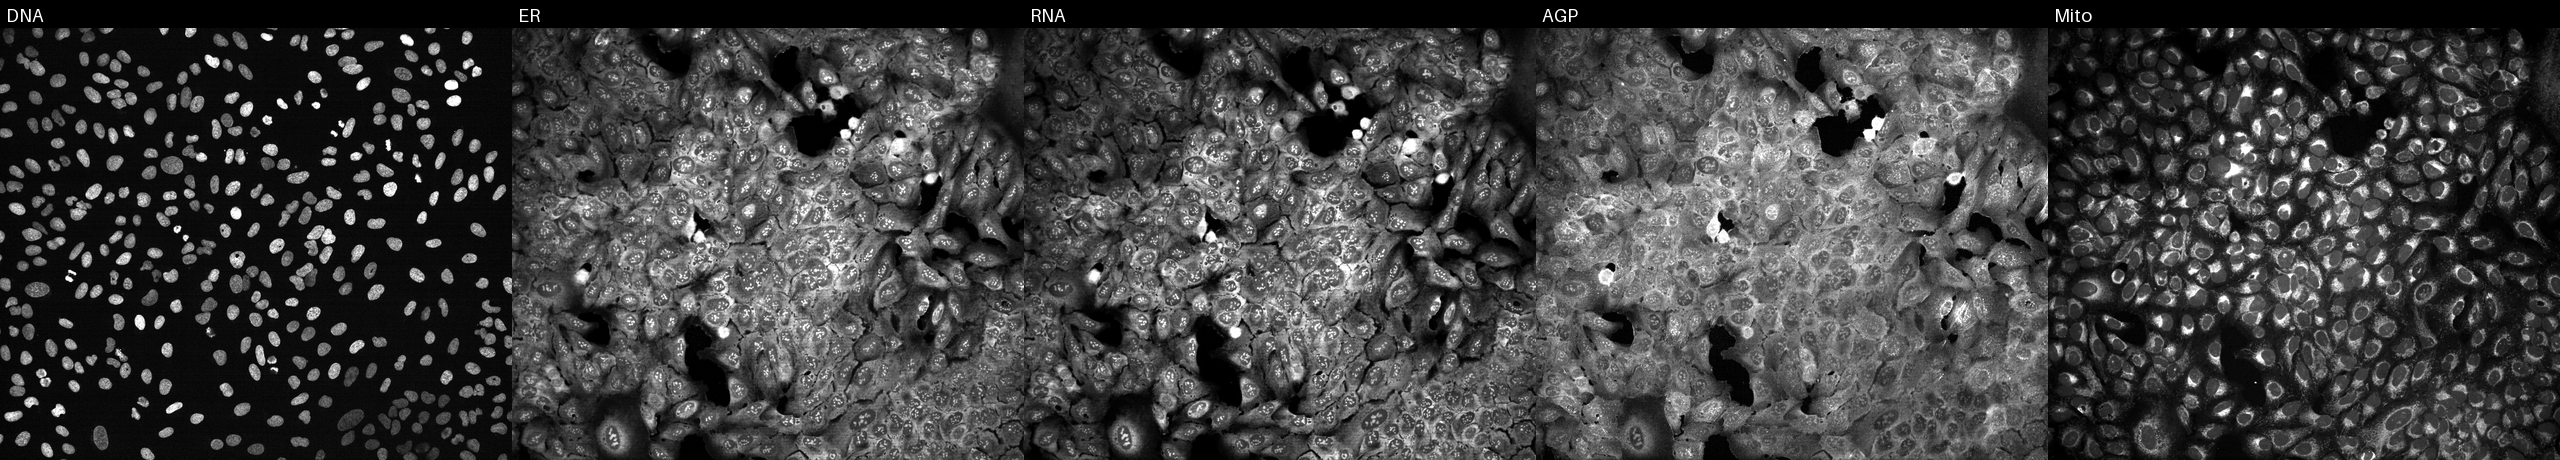
JUMP Cell Painting — CRISPR plate. U2OS cells CRISPR-edited to disrupt ACER1 (JUMP id JCP2022_800104). Panels show, left to right, Hoechst 33342, concanavalin A, SYTO 14, phalloidin and WGA, MitoTracker. Source 13, plate CP-CC9-R3-02, well N09.